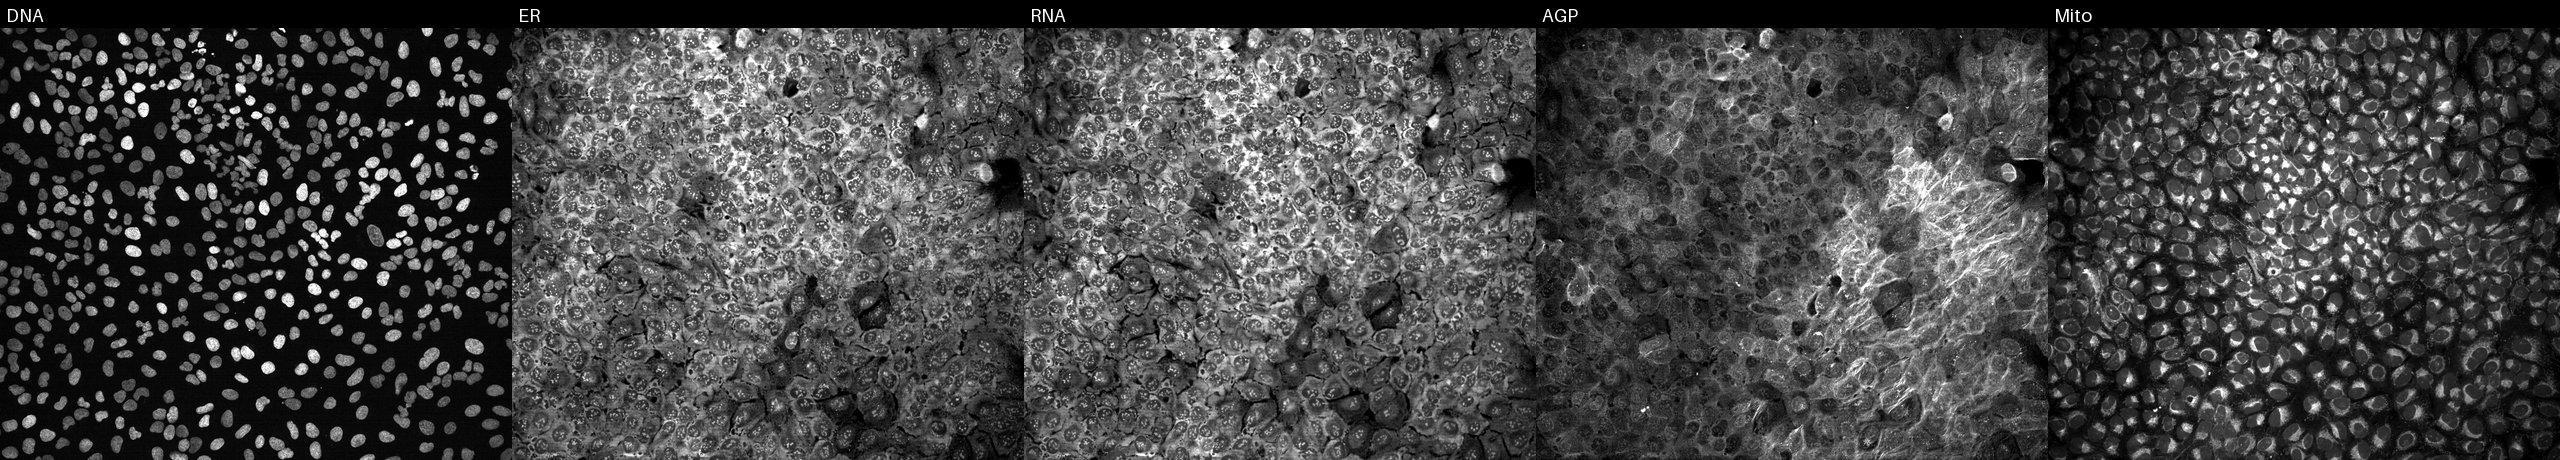
JUMP Cell Painting — CRISPR plate. U2OS cells with a non-targeting CRISPR guide (negative control). Panels show, left to right, DNA (nuclei); ER (endoplasmic reticulum); RNA (nucleoli and cytoplasmic RNA); AGP (actin cytoskeleton, Golgi, and plasma membrane); Mito (mitochondria). Source 13, plate CP-CC9-R2-01, well O23.